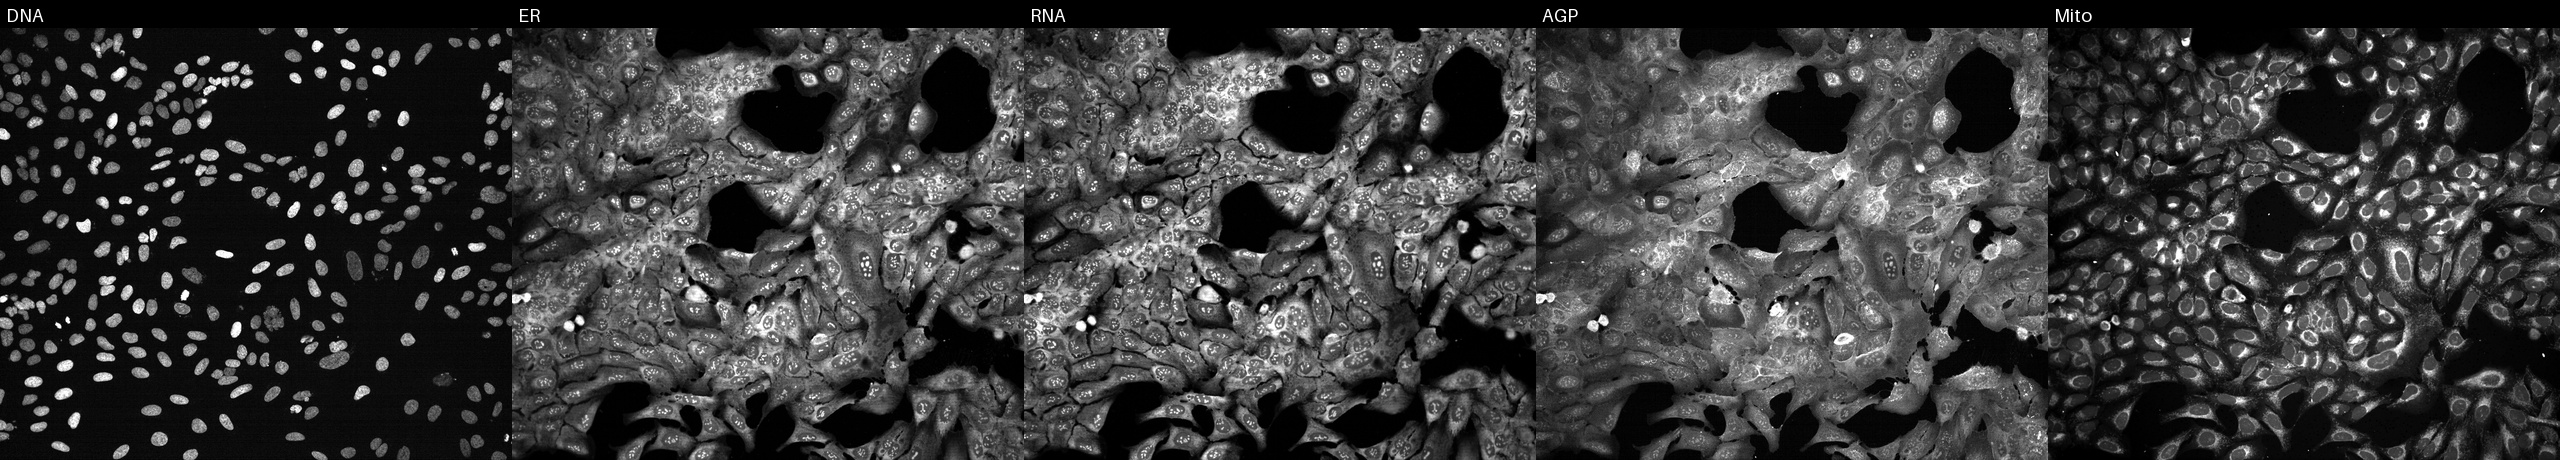
U2OS cells, Cell Painting assay, CRISPR-edited to disrupt ACADSB (JUMP id JCP2022_800098). The five panels, left to right, show Hoechst 33342, concanavalin A, SYTO 14, phalloidin and WGA, MitoTracker. Each panel is percentile-stretched 16-bit fluorescence.